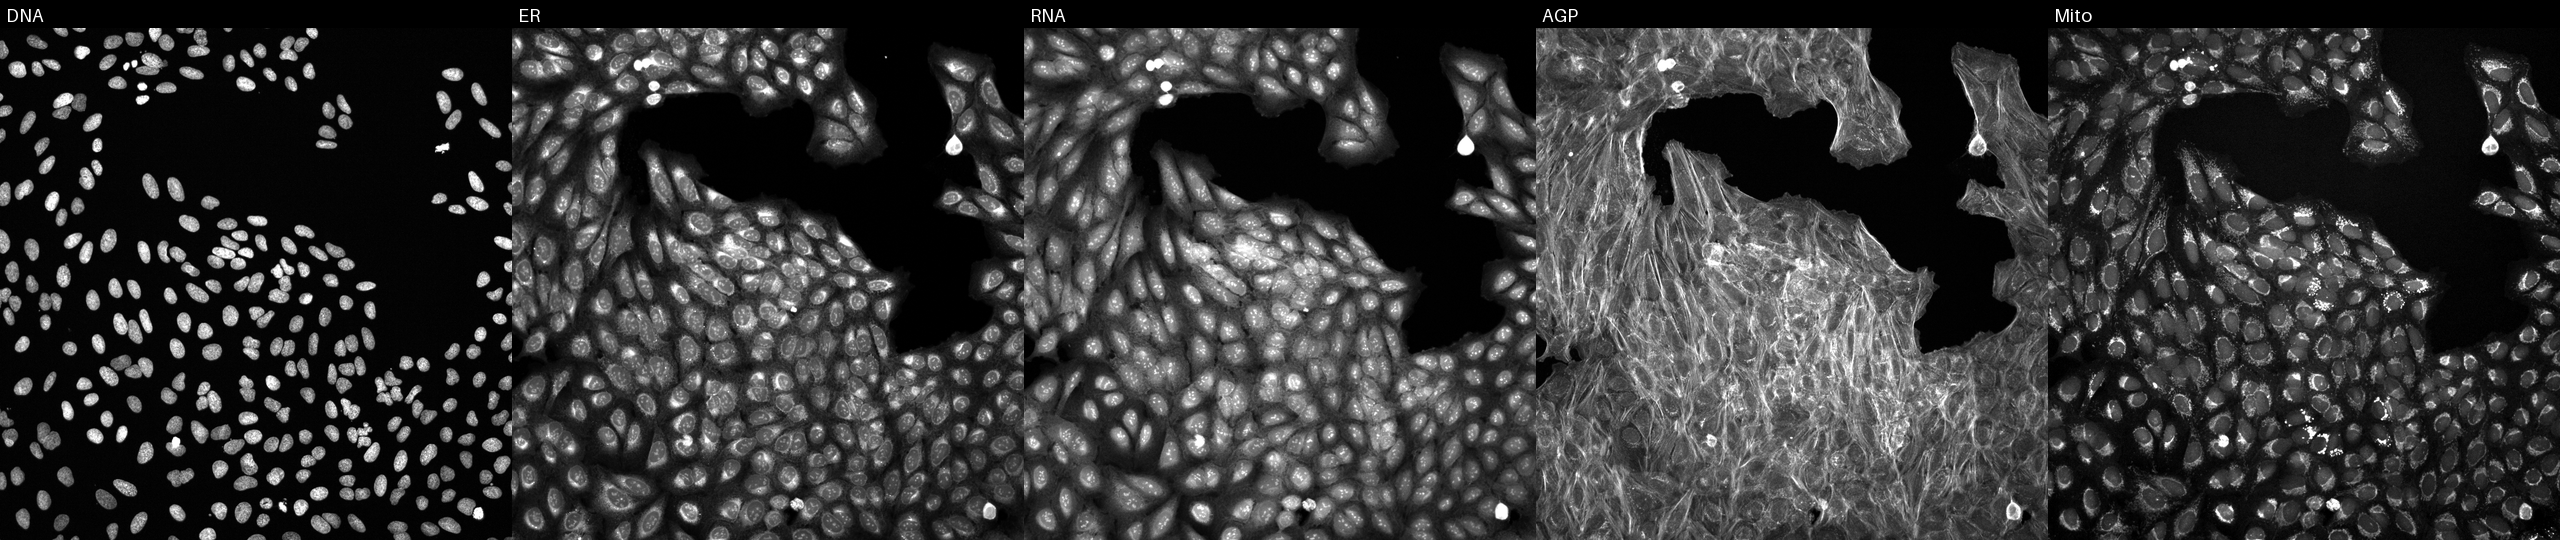
From left to right: DNA, ER, RNA, AGP, and Mito. U2OS osteosarcoma cells exposed to a small-molecule compound (JUMP id JCP2022_082052). Cell Painting assay, JUMP-CP dataset. Source 6, plate 110000293082, well C13.